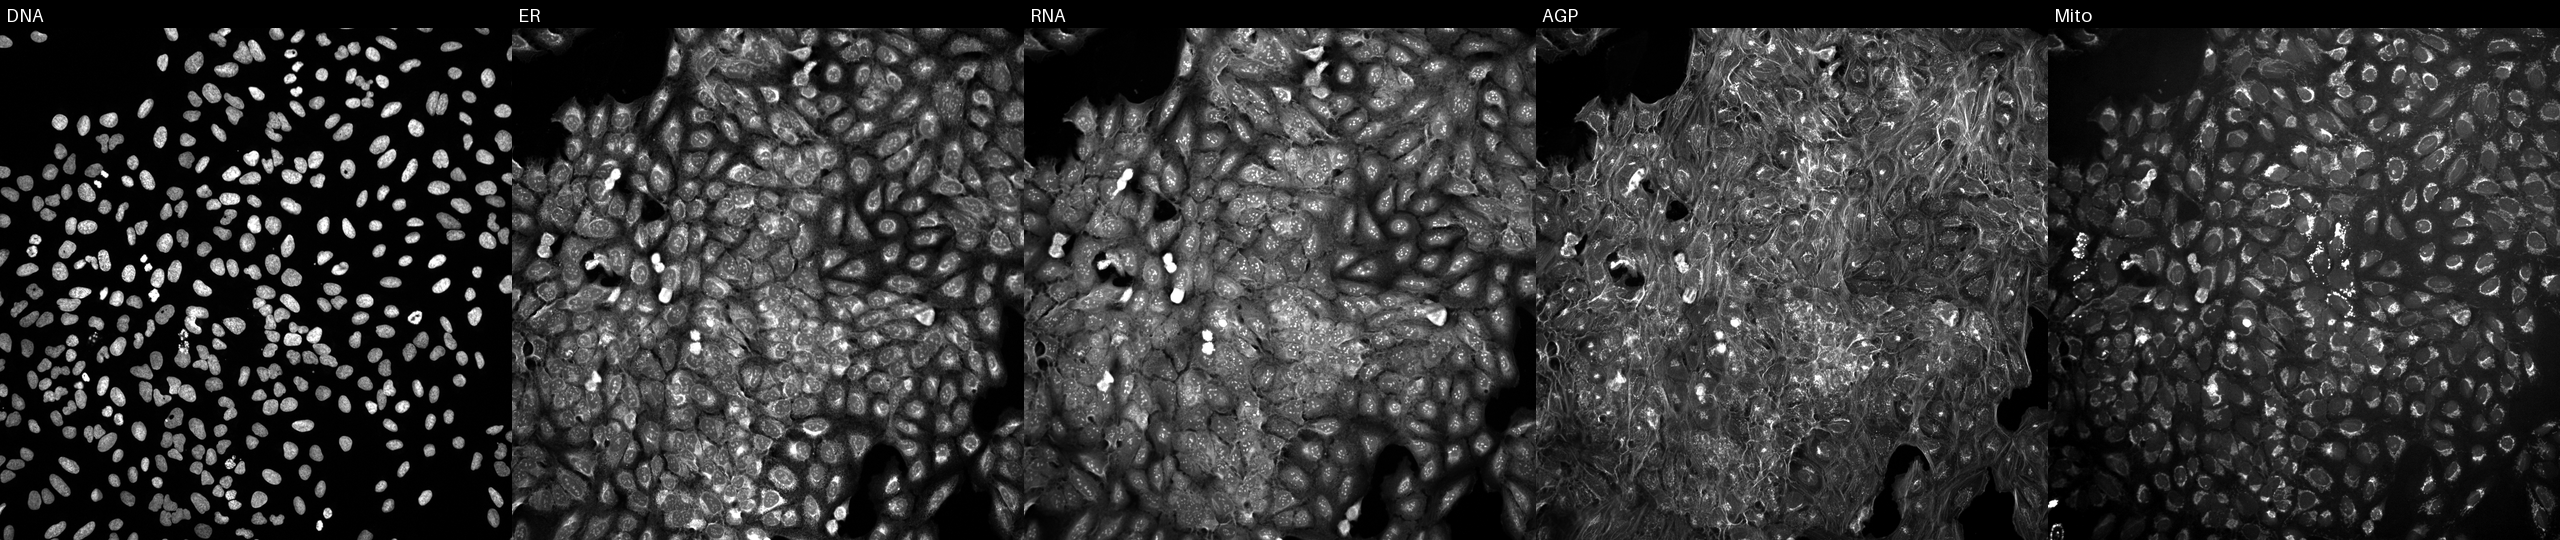
U2OS cells, Cell Painting assay, exposed to a small-molecule compound (InChIKey GJKJNIKAPTYGCG-UHFFFAOYSA-N). From left to right: Hoechst 33342, concanavalin A, SYTO 14, phalloidin and WGA, MitoTracker. Each panel is percentile-stretched 16-bit fluorescence. Source 10, plate Dest210531-152324, well I07.